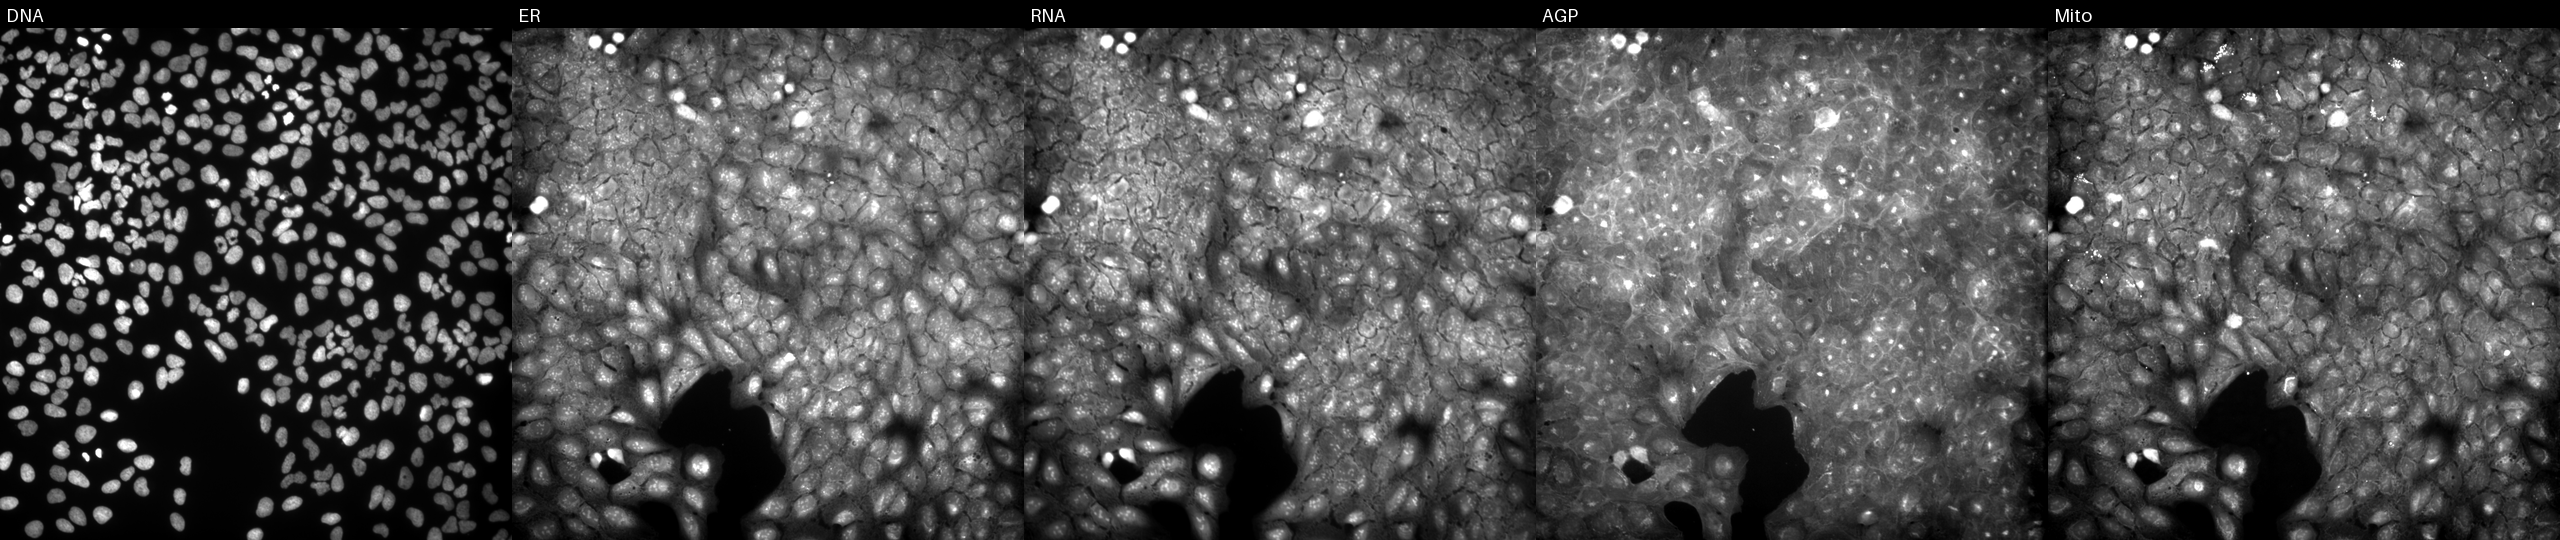
This image strip shows the five Cell Painting channels for a single field of U2OS cells treated with a small-molecule compound (InChIKey LRKPFEMTCNKJSS-UHFFFAOYSA-N) (JUMP id JCP2022_051272). The five panels, left to right, show Hoechst 33342, concanavalin A, SYTO 14, phalloidin and WGA, MitoTracker.